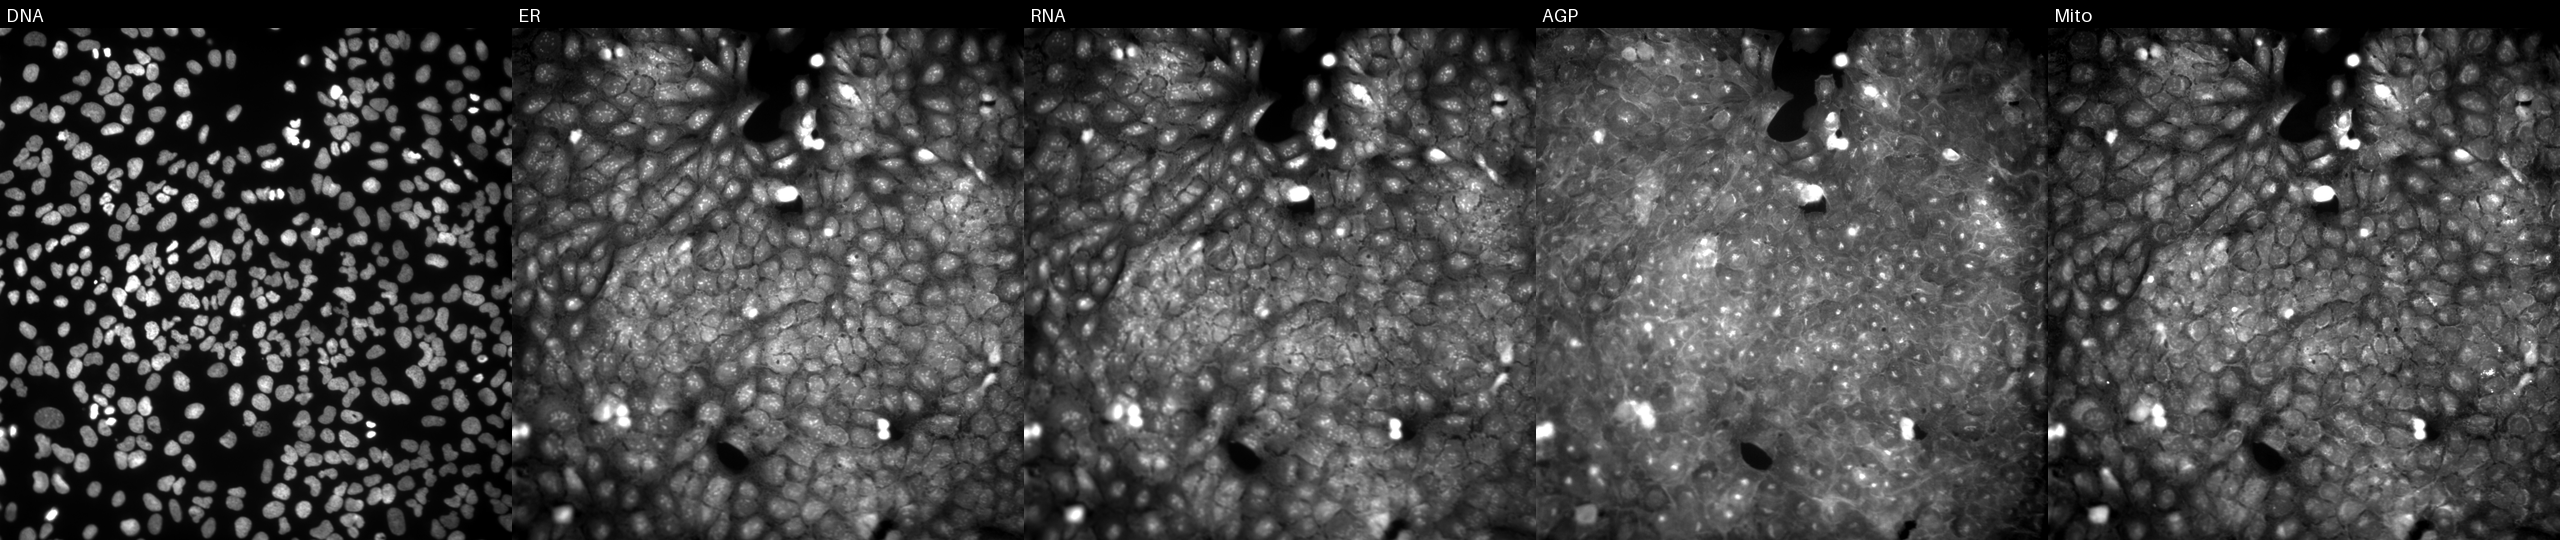
High-content fluorescence microscopy (Cell Painting). Cell line: U2OS. Perturbation: perturbed with a small-molecule compound. From left to right: DNA, ER, RNA, AGP, and Mito.